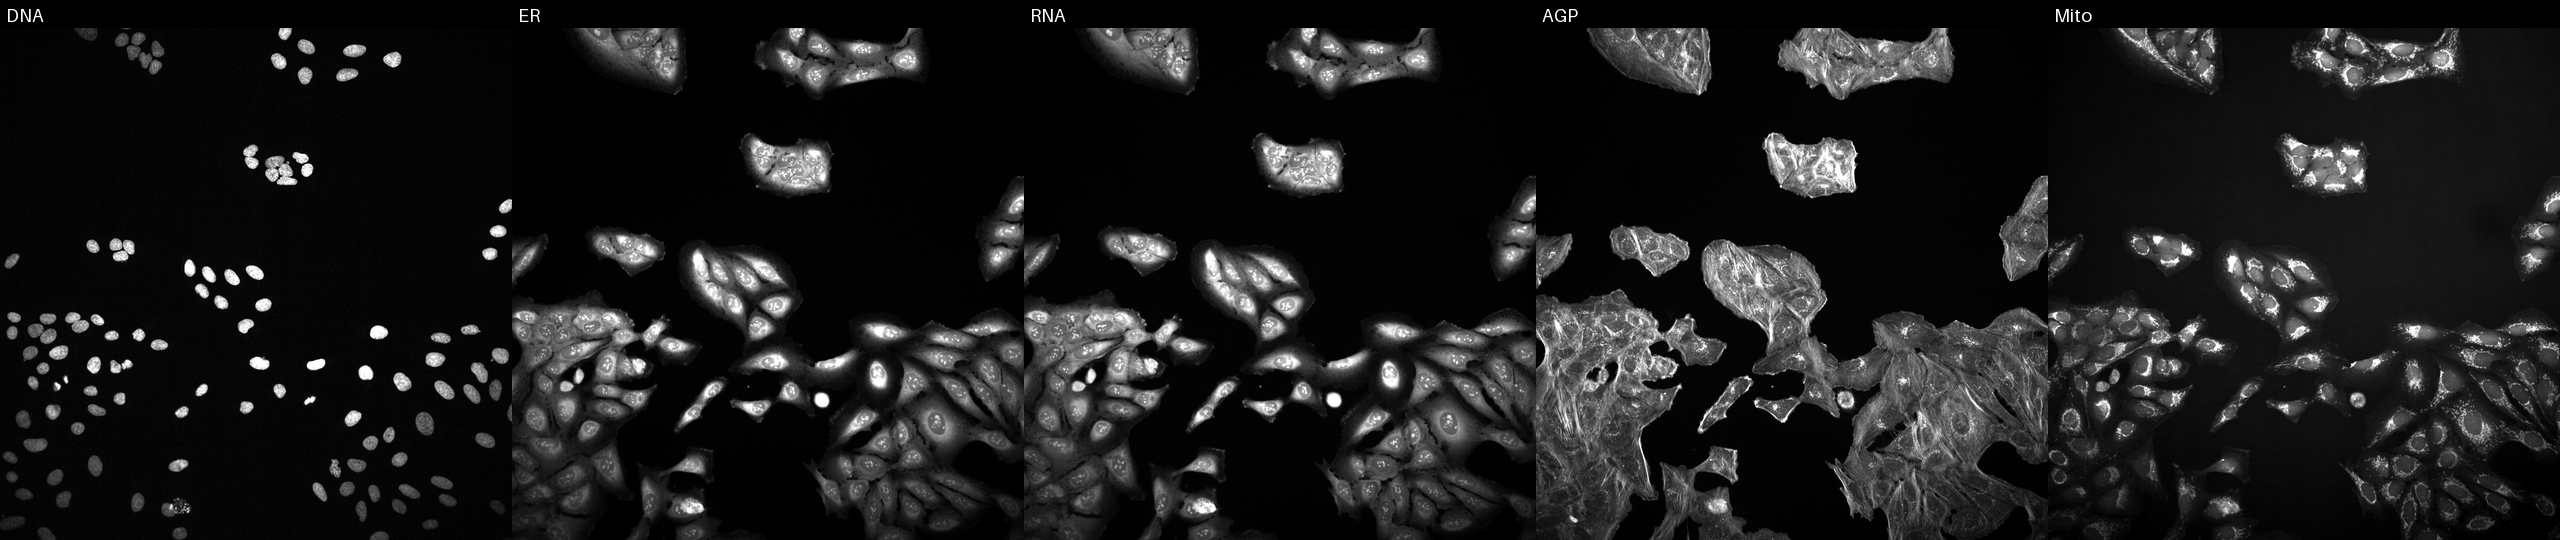
High-content fluorescence microscopy (Cell Painting). Cell line: U2OS. Perturbation: perturbed with a small-molecule compound (InChIKey NQDJXKOVJZTUJA-UHFFFAOYSA-N) (JUMP id JCP2022_060649). Channels (left→right): DNA (nuclei); ER (endoplasmic reticulum); RNA (nucleoli and cytoplasmic RNA); AGP (actin cytoskeleton, Golgi, and plasma membrane); Mito (mitochondria).